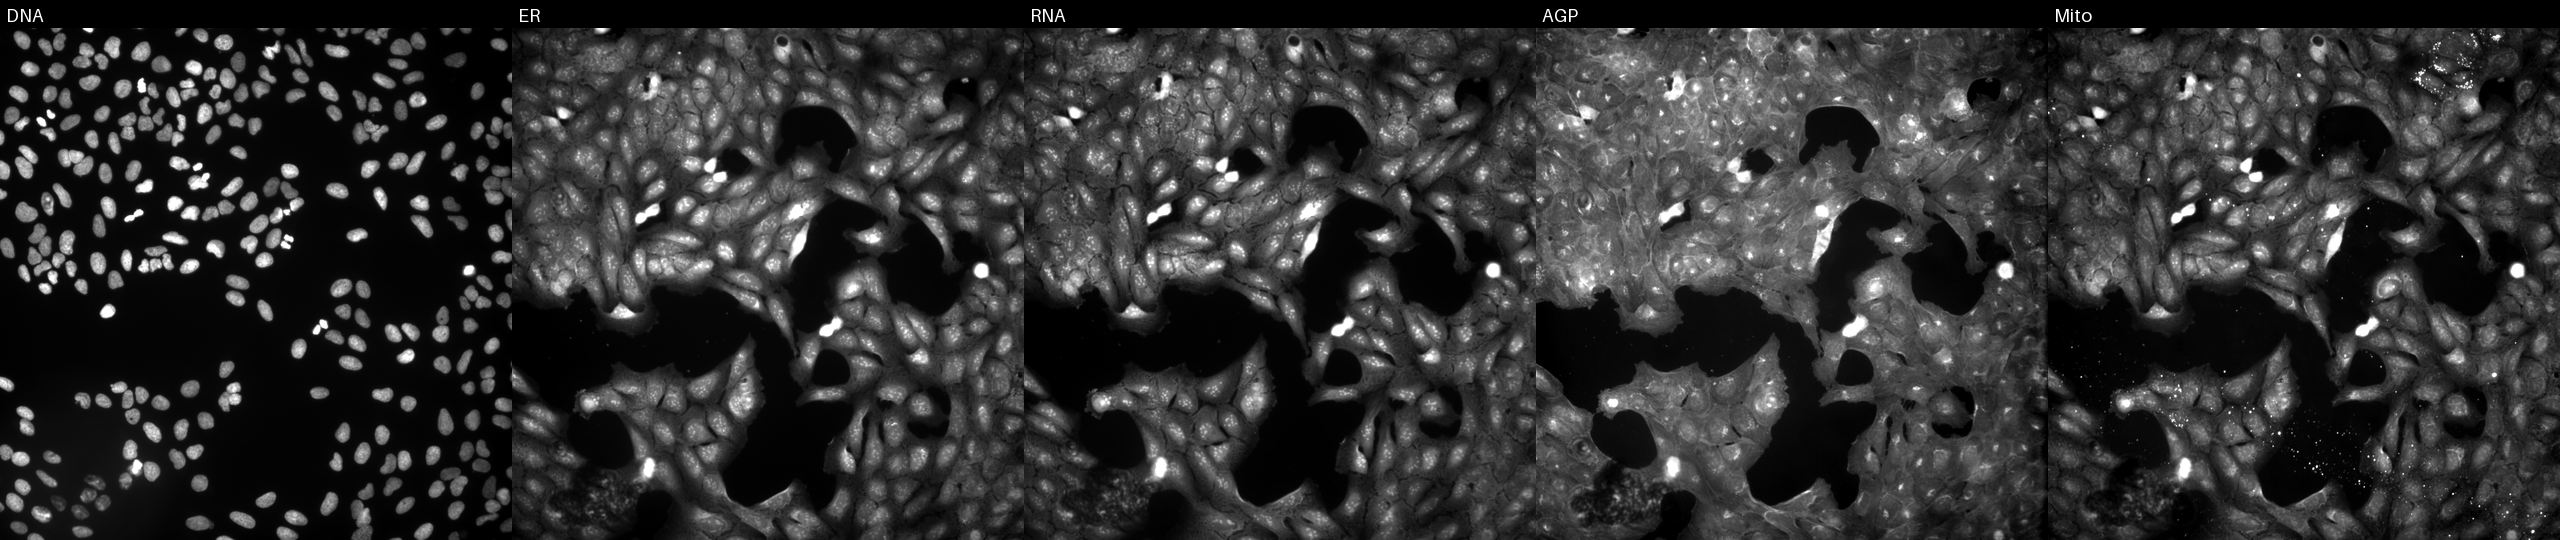
JUMP Cell Painting — COMPOUND plate. U2OS cells exposed to a small-molecule compound (JUMP id JCP2022_086831). From left to right: DNA (nuclei); ER (endoplasmic reticulum); RNA (nucleoli and cytoplasmic RNA); AGP (actin cytoskeleton, Golgi, and plasma membrane); Mito (mitochondria).